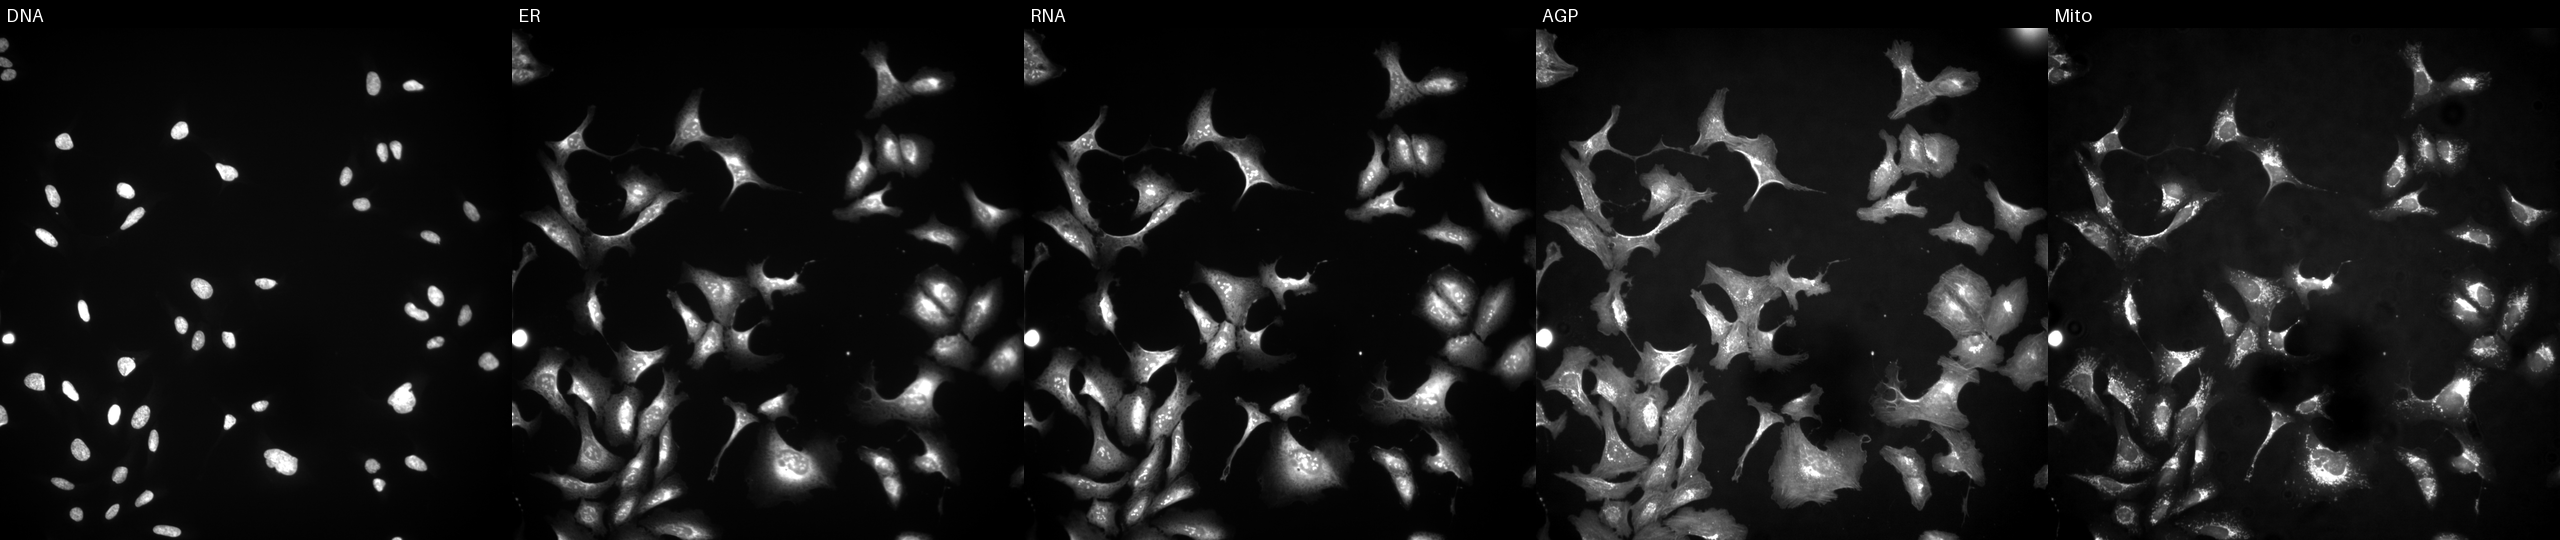
This image strip shows the five Cell Painting channels for a single field of U2OS cells with TLR10 overexpressed (ORF). Channels (left→right): DNA (nuclei); ER (endoplasmic reticulum); RNA (nucleoli and cytoplasmic RNA); AGP (actin cytoskeleton, Golgi, and plasma membrane); Mito (mitochondria). Source 4, plate BR00124790, well I16.